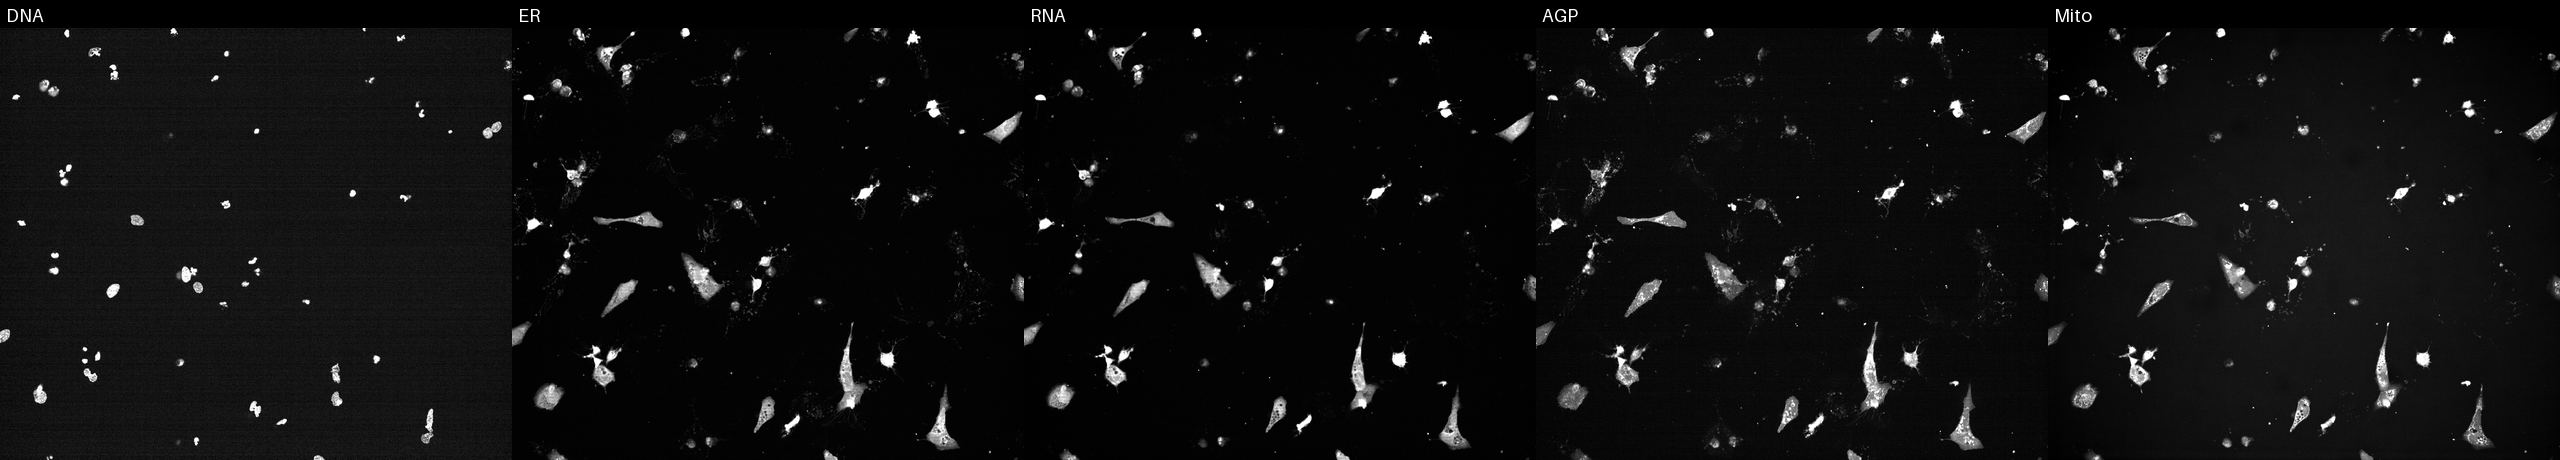
High-content fluorescence microscopy (Cell Painting). Cell line: U2OS. Perturbation: exposed to a small-molecule compound [SMILES: CN1CC=CCCOc2cccc(c2)-c2ccnc(n2)Nc2cccc(c2)C1]. The five panels, left to right, show DNA, ER, RNA, AGP, and Mito. Source 7, plate CP2-SC1-25, well C08.